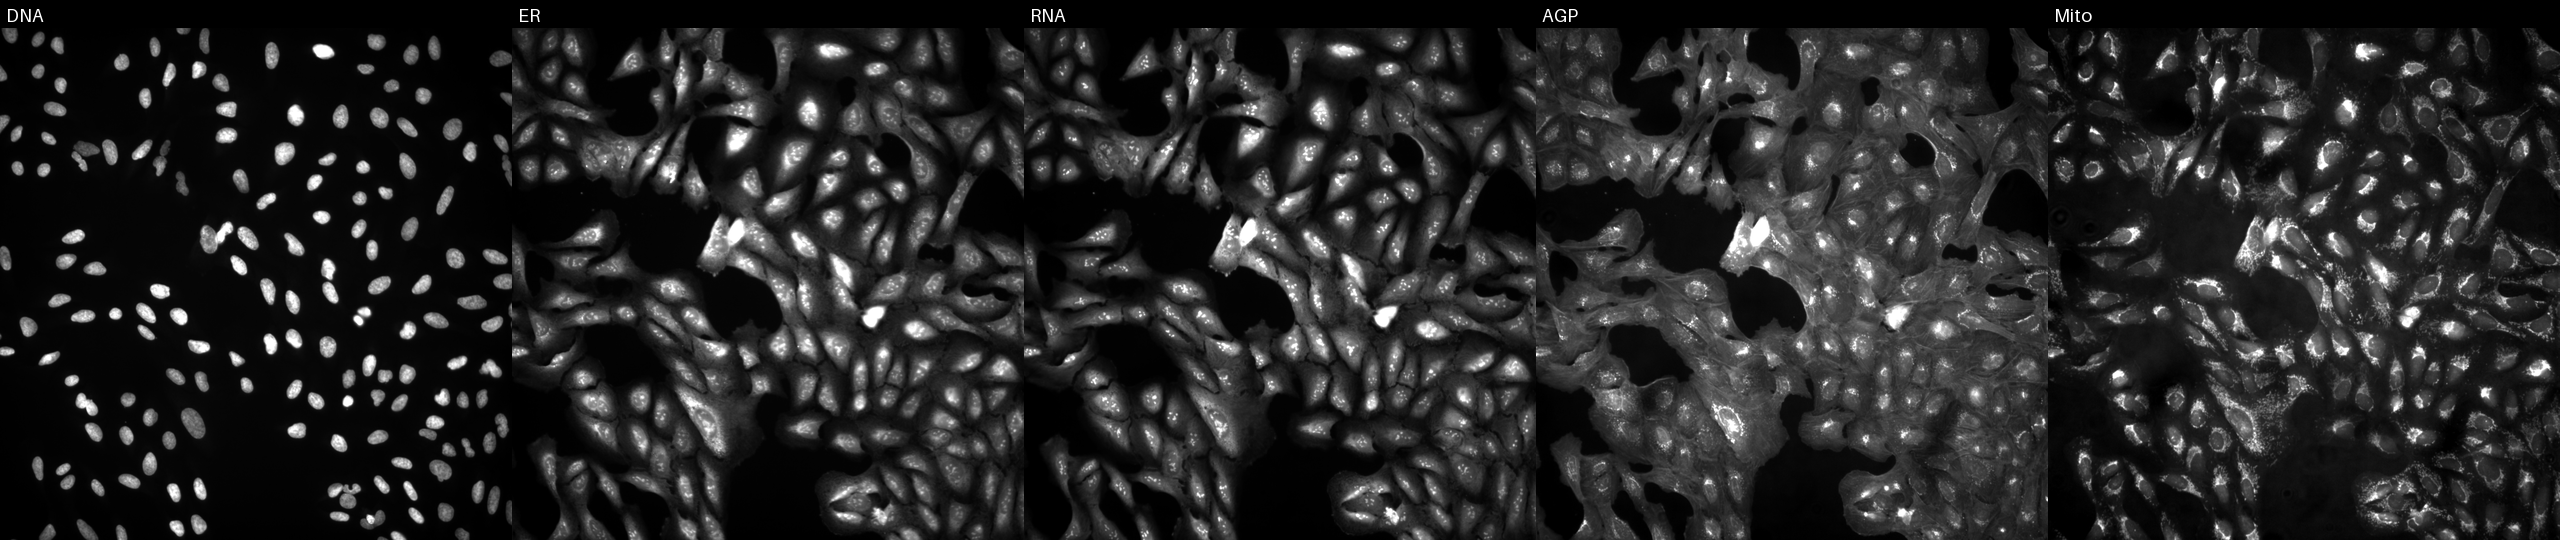
High-content fluorescence microscopy (Cell Painting). Cell line: U2OS. Perturbation: in an empty control well (no perturbation) (JUMP id JCP2022_999999). From left to right: DNA (nuclei); ER (endoplasmic reticulum); RNA (nucleoli and cytoplasmic RNA); AGP (actin cytoskeleton, Golgi, and plasma membrane); Mito (mitochondria).